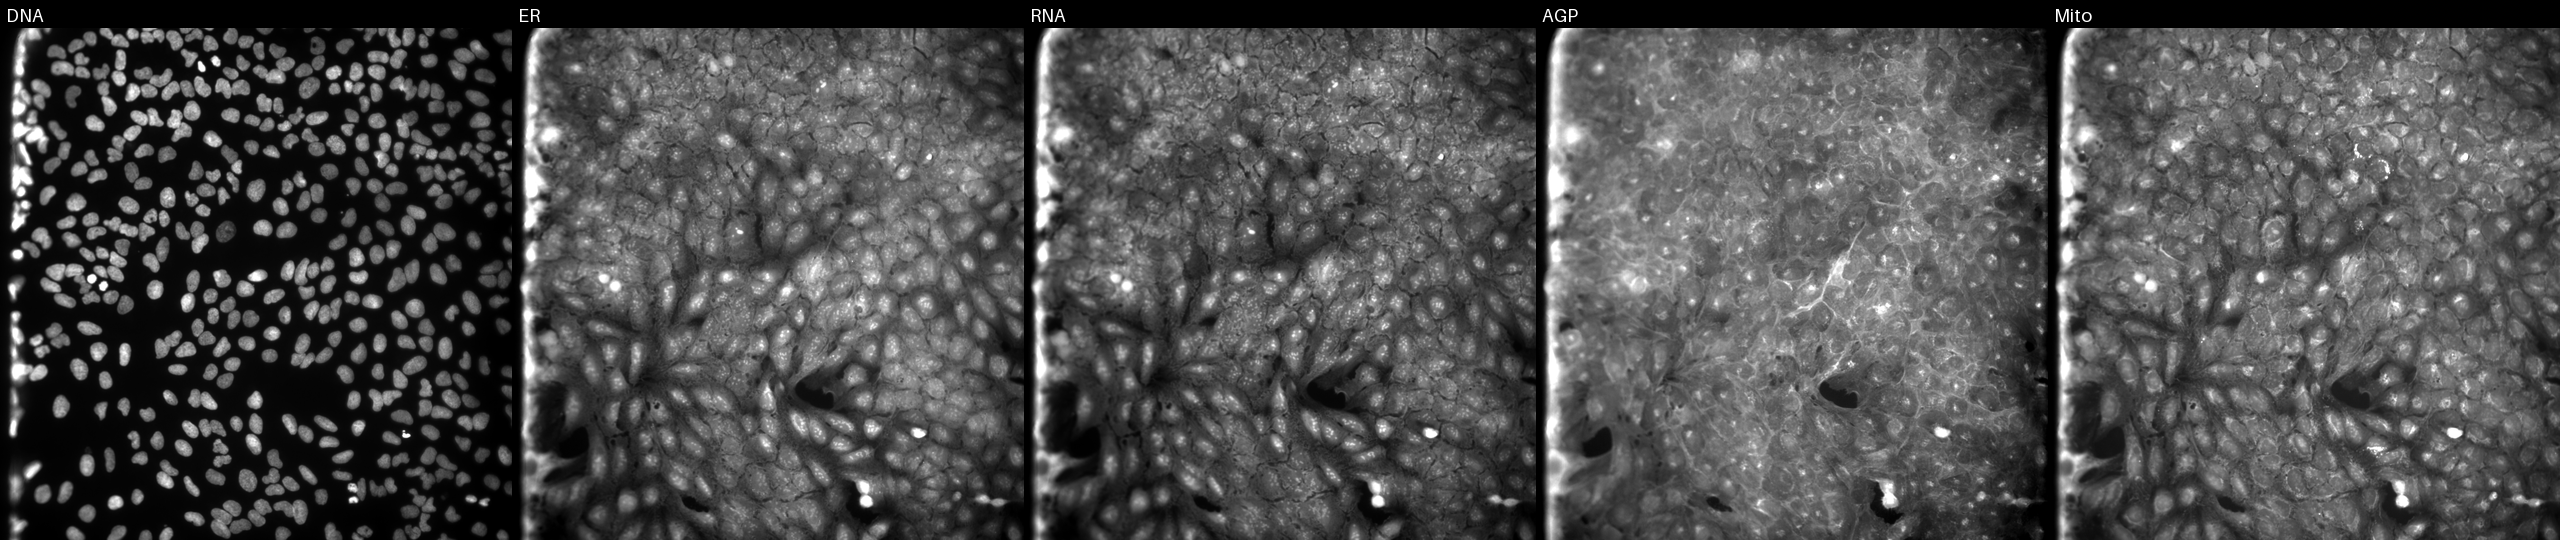
Channels (left→right): Hoechst 33342, concanavalin A, SYTO 14, phalloidin and WGA, MitoTracker. U2OS osteosarcoma cells treated with DMSO vehicle only (negative control) (JUMP id JCP2022_033924). Cell Painting assay, JUMP-CP dataset.